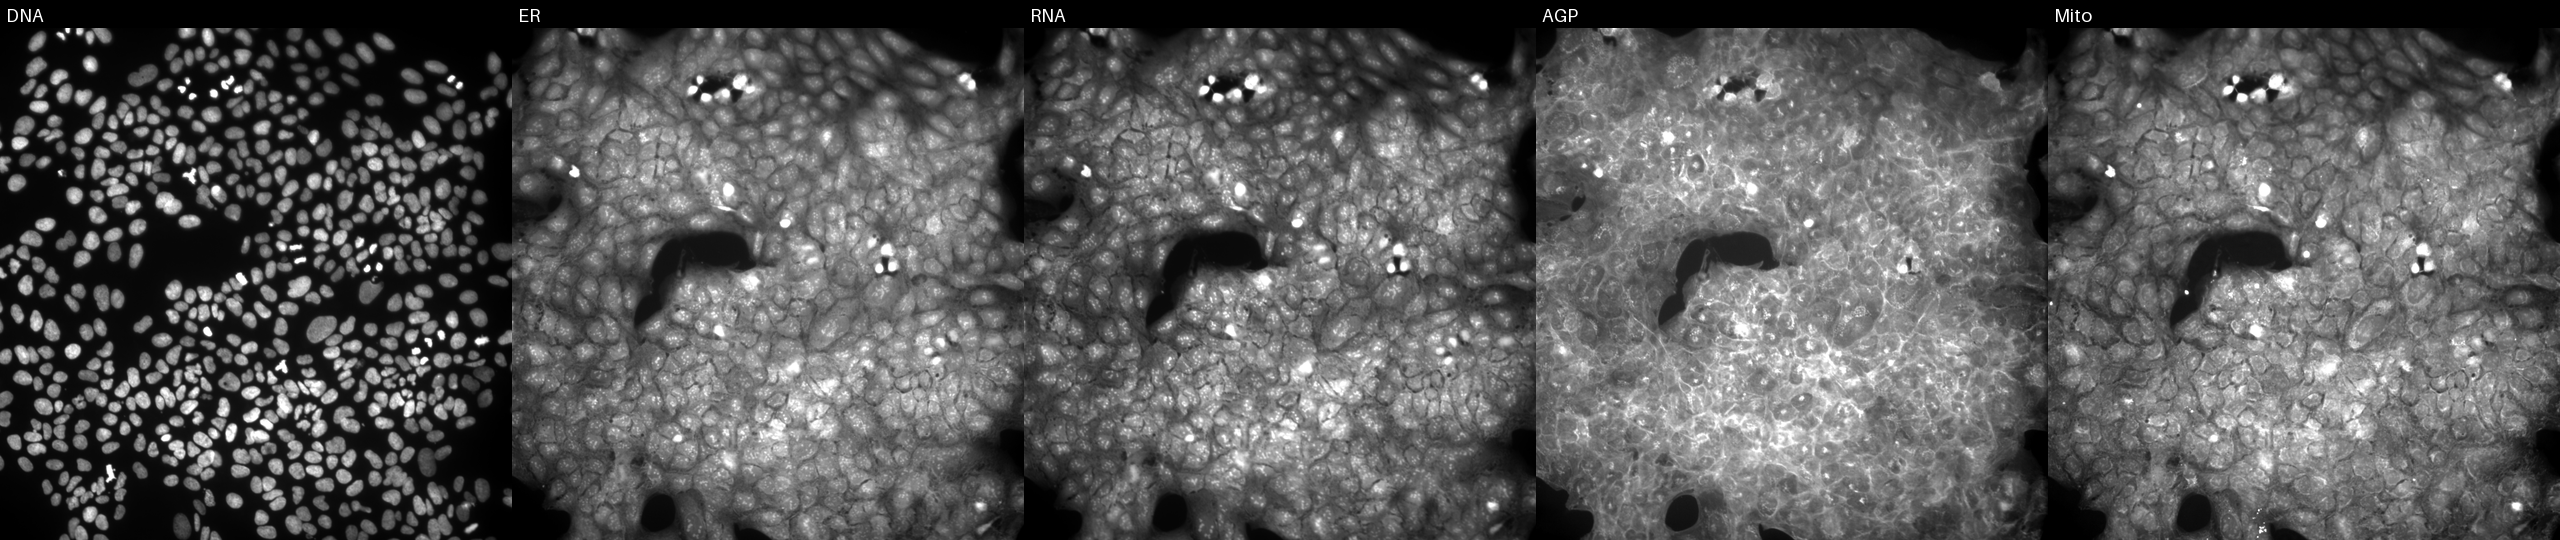
The five panels, left to right, show Hoechst 33342, concanavalin A, SYTO 14, phalloidin and WGA, MitoTracker. U2OS osteosarcoma cells treated with a small-molecule compound (InChIKey IBCXZJCWDGCXQT-UHFFFAOYSA-N) (JUMP id JCP2022_033954). Cell Painting assay, JUMP-CP dataset.